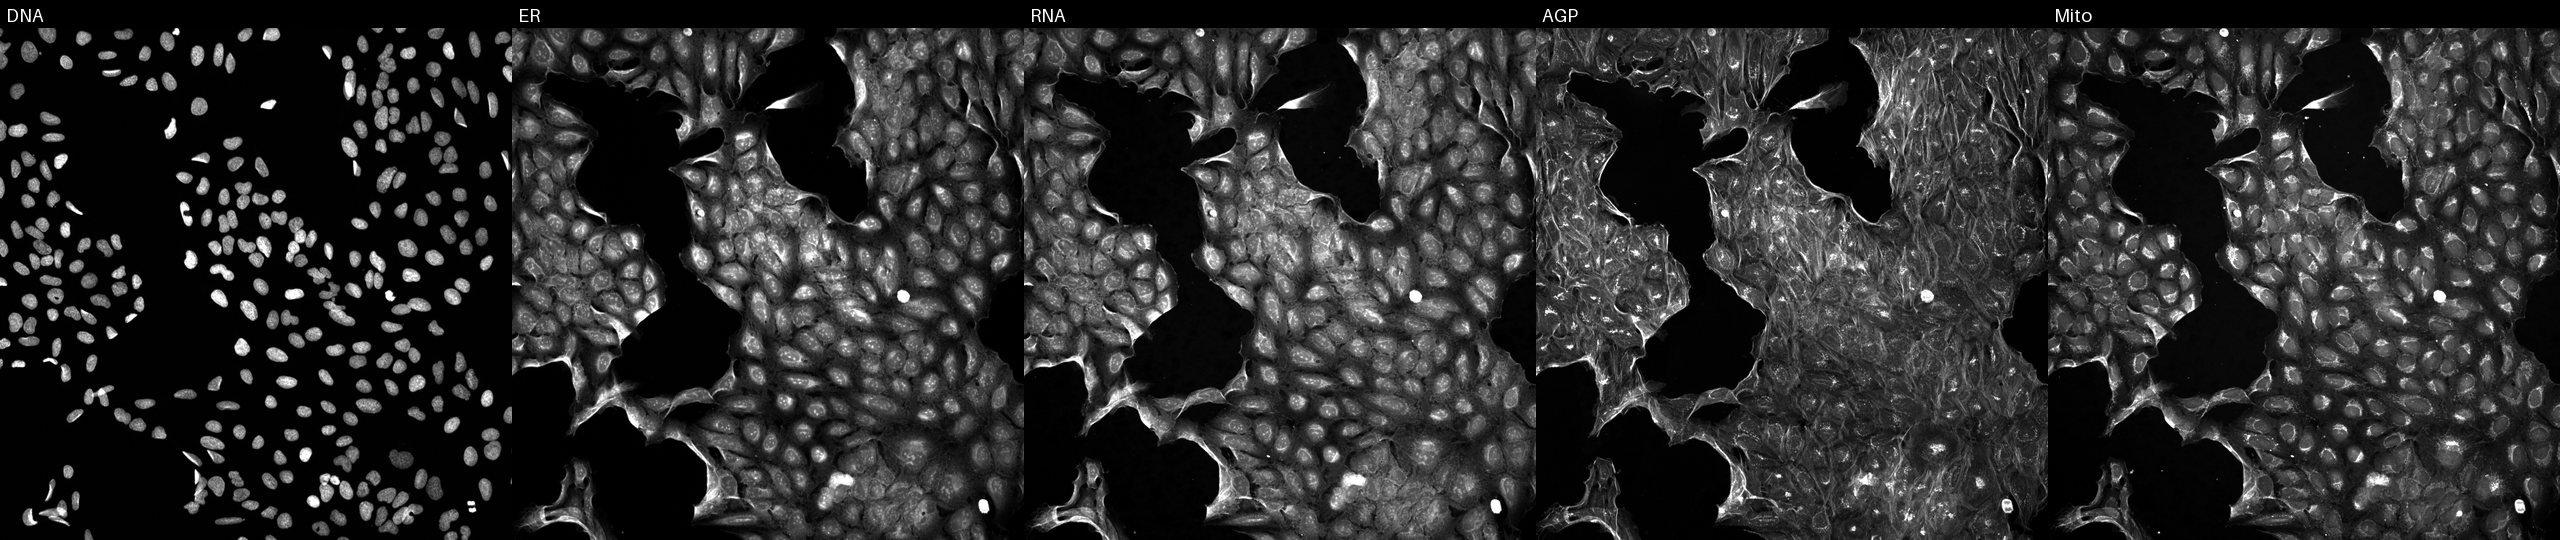
This image strip shows the five Cell Painting channels for a single field of U2OS cells treated with a small-molecule compound (InChIKey LIKLNVMDMDYKQG-UHFFFAOYSA-N) (JUMP id JCP2022_049642). Panels show, left to right, DNA, ER, RNA, AGP, and Mito.